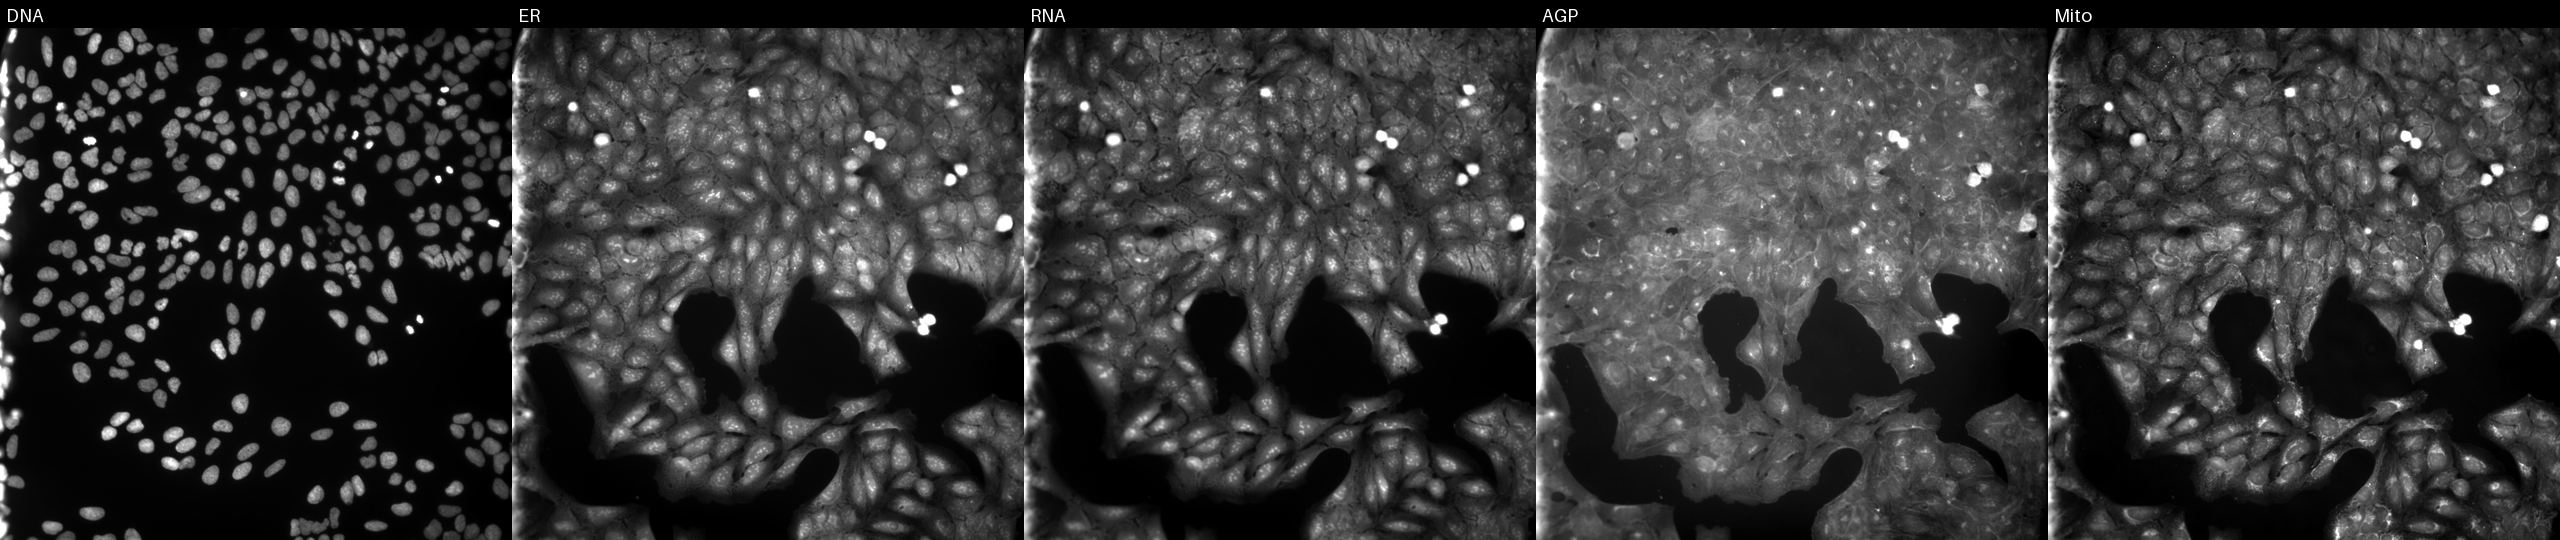
This image strip shows the five Cell Painting channels for a single field of U2OS cells exposed to a small-molecule compound (InChIKey HVVLYHKZESGBJF-UHFFFAOYSA-N) [SMILES: O=C(NNC(=O)c1cccc(Br)c1)Nc1ccc(Cl)cc1]. The five panels, left to right, show DNA, ER, RNA, AGP, and Mito.